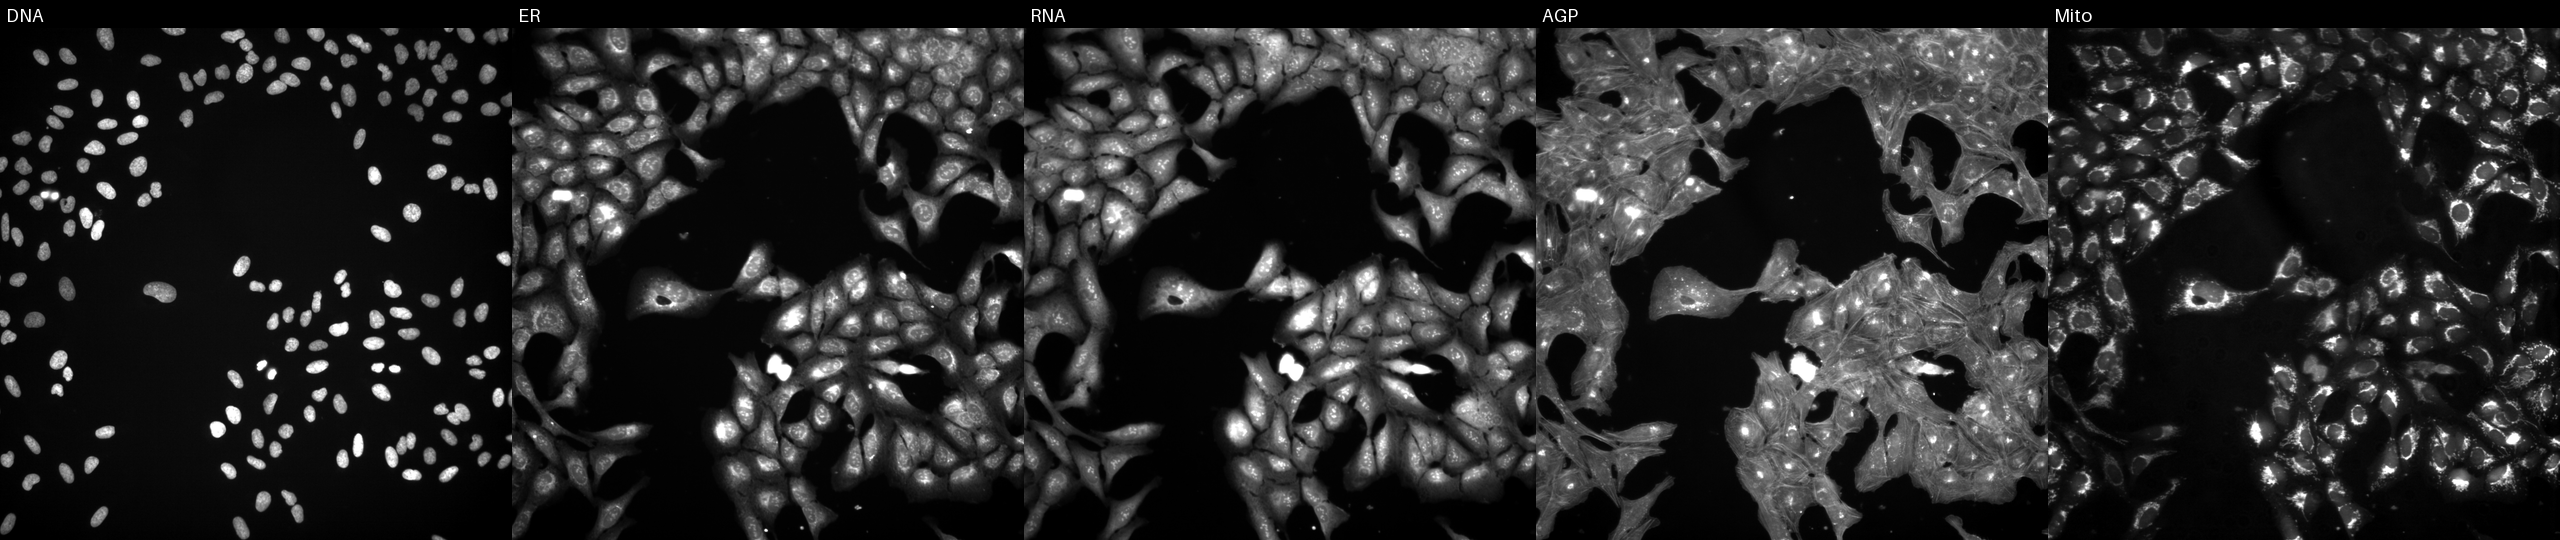
This image strip shows the five Cell Painting channels for a single field of U2OS cells perturbed with a small-molecule compound (InChIKey QXKHYNVANLEOEG-UHFFFAOYSA-N). Channels (left→right): Hoechst 33342, concanavalin A, SYTO 14, phalloidin and WGA, MitoTracker.